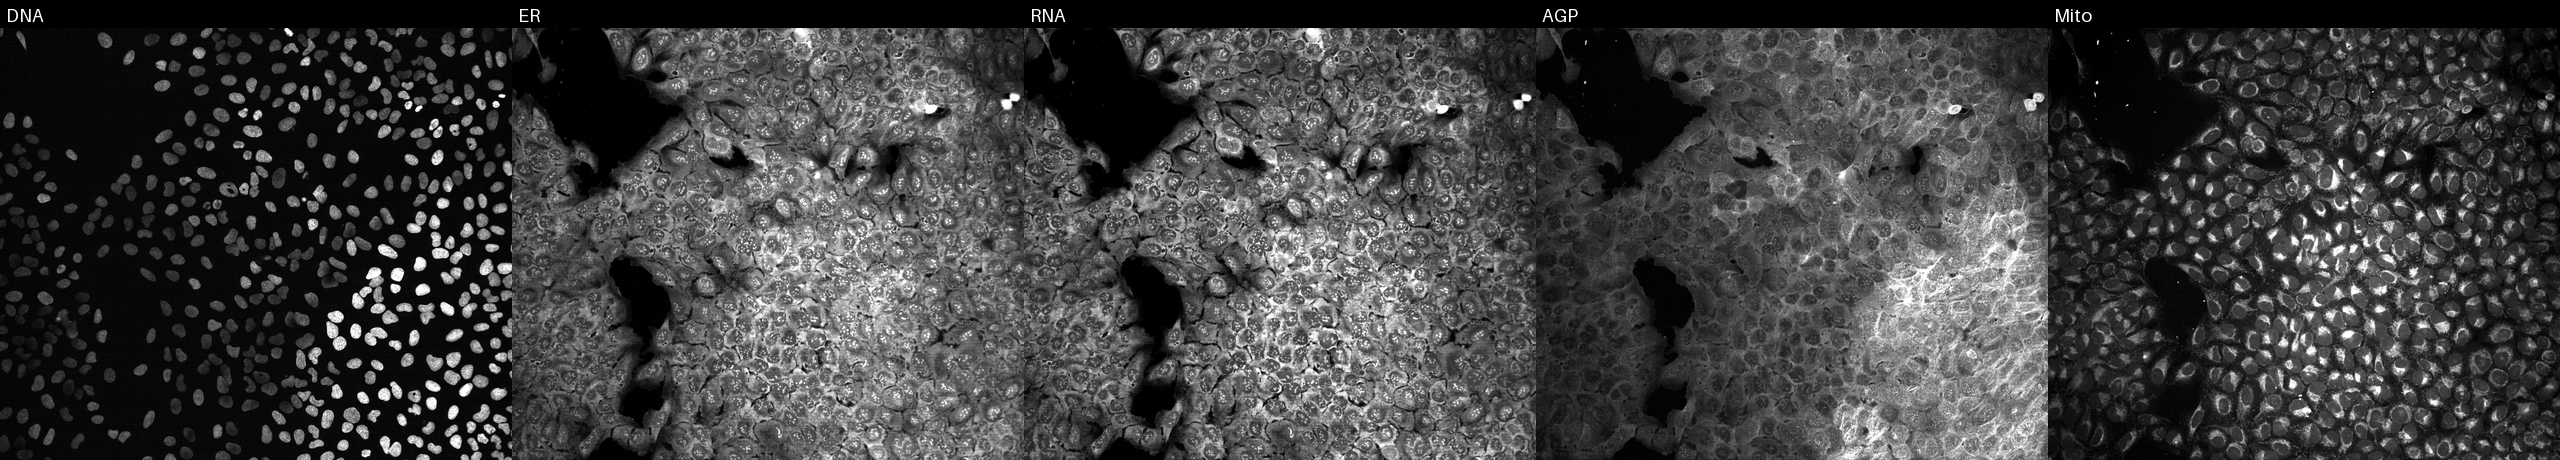
Five-channel Cell Painting image of U2OS cells with a non-targeting CRISPR guide (negative control). From left to right: DNA (nuclei); ER (endoplasmic reticulum); RNA (nucleoli and cytoplasmic RNA); AGP (actin cytoskeleton, Golgi, and plasma membrane); Mito (mitochondria).